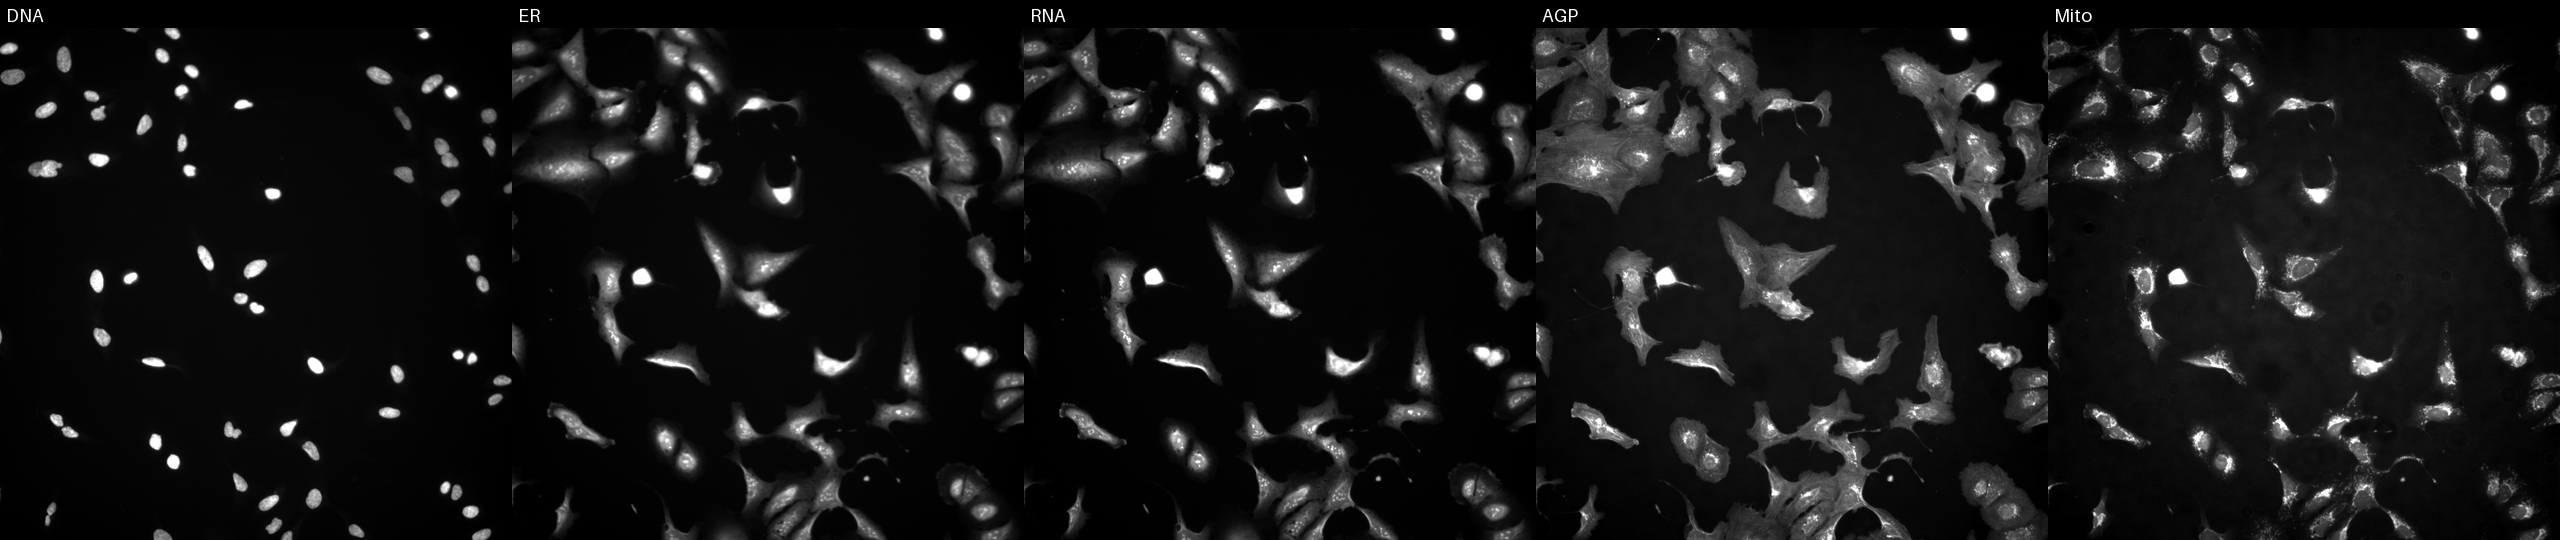
This image strip shows the five Cell Painting channels for a single field of U2OS cells overexpressing NR2E3 via ORF transduction. The five panels, left to right, show DNA, ER, RNA, AGP, and Mito.